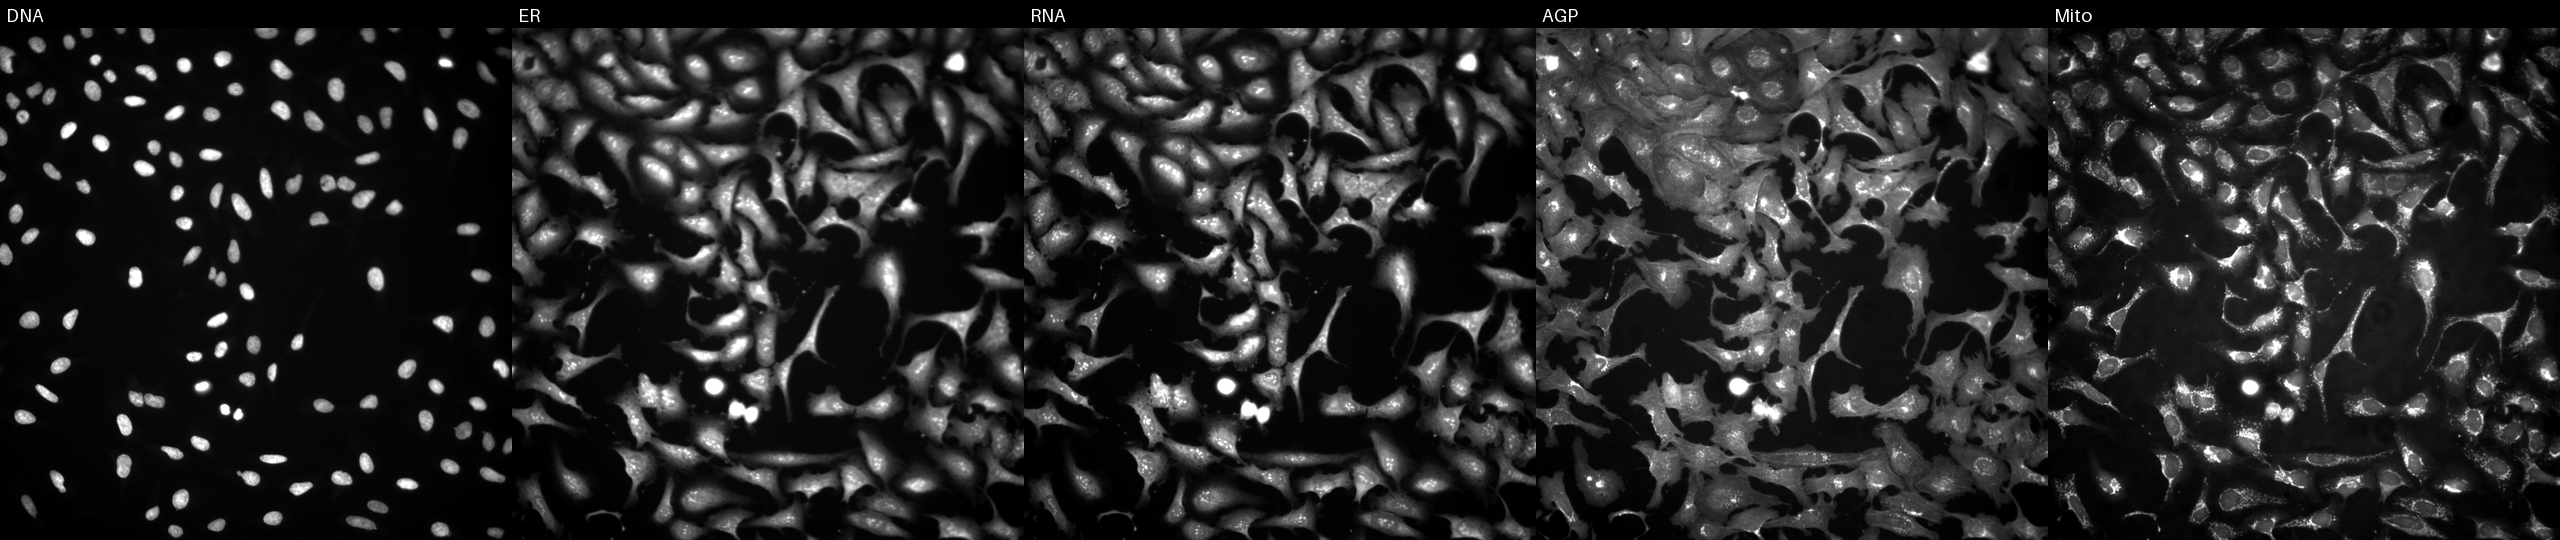
Five-channel Cell Painting image of U2OS cells transduced with an ORF construct for BATF. Panels show, left to right, DNA (nuclei); ER (endoplasmic reticulum); RNA (nucleoli and cytoplasmic RNA); AGP (actin cytoskeleton, Golgi, and plasma membrane); Mito (mitochondria).